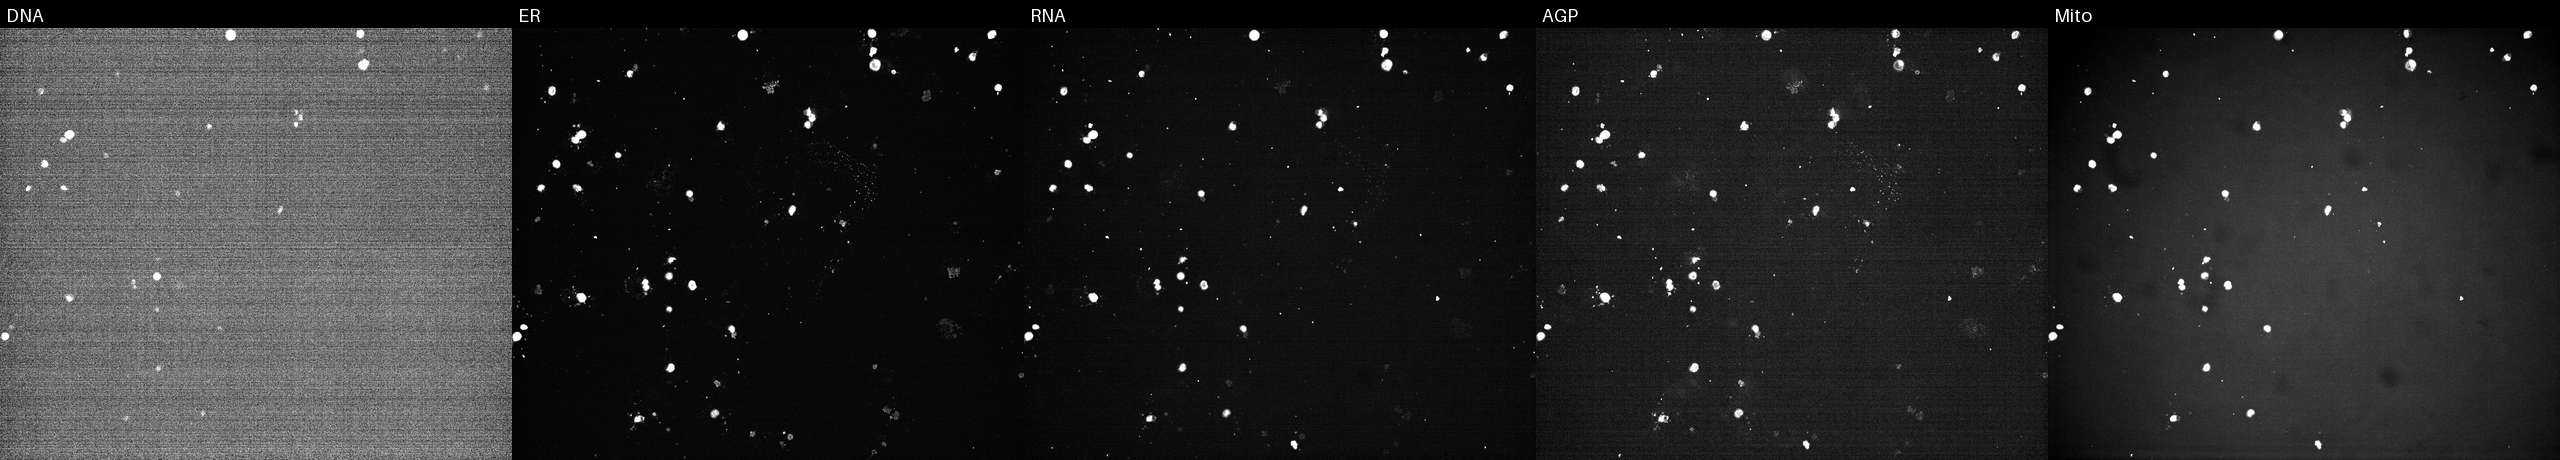
Five-channel Cell Painting image of U2OS cells perturbed with a small-molecule compound (InChIKey LSFLAQVDISHMNB-UHFFFAOYSA-N). The five panels, left to right, show Hoechst 33342, concanavalin A, SYTO 14, phalloidin and WGA, MitoTracker.